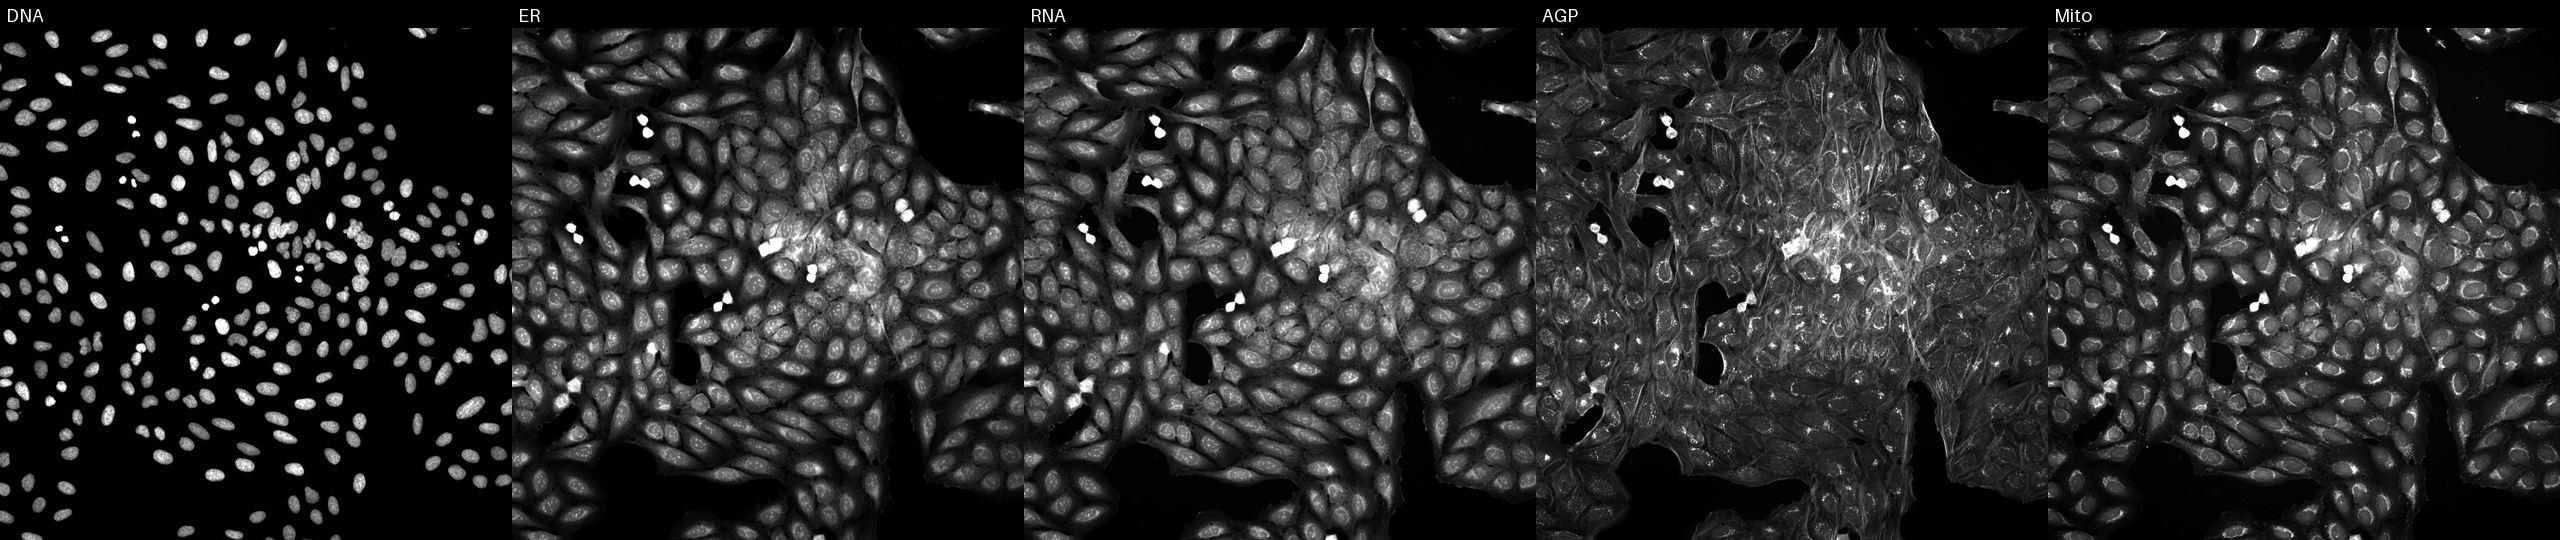
From left to right: DNA, ER, RNA, AGP, and Mito. U2OS osteosarcoma cells exposed to a small-molecule compound (InChIKey KBCFNUVHDRQVDL-UHFFFAOYSA-N) (JUMP id JCP2022_043434). Cell Painting assay, JUMP-CP dataset.